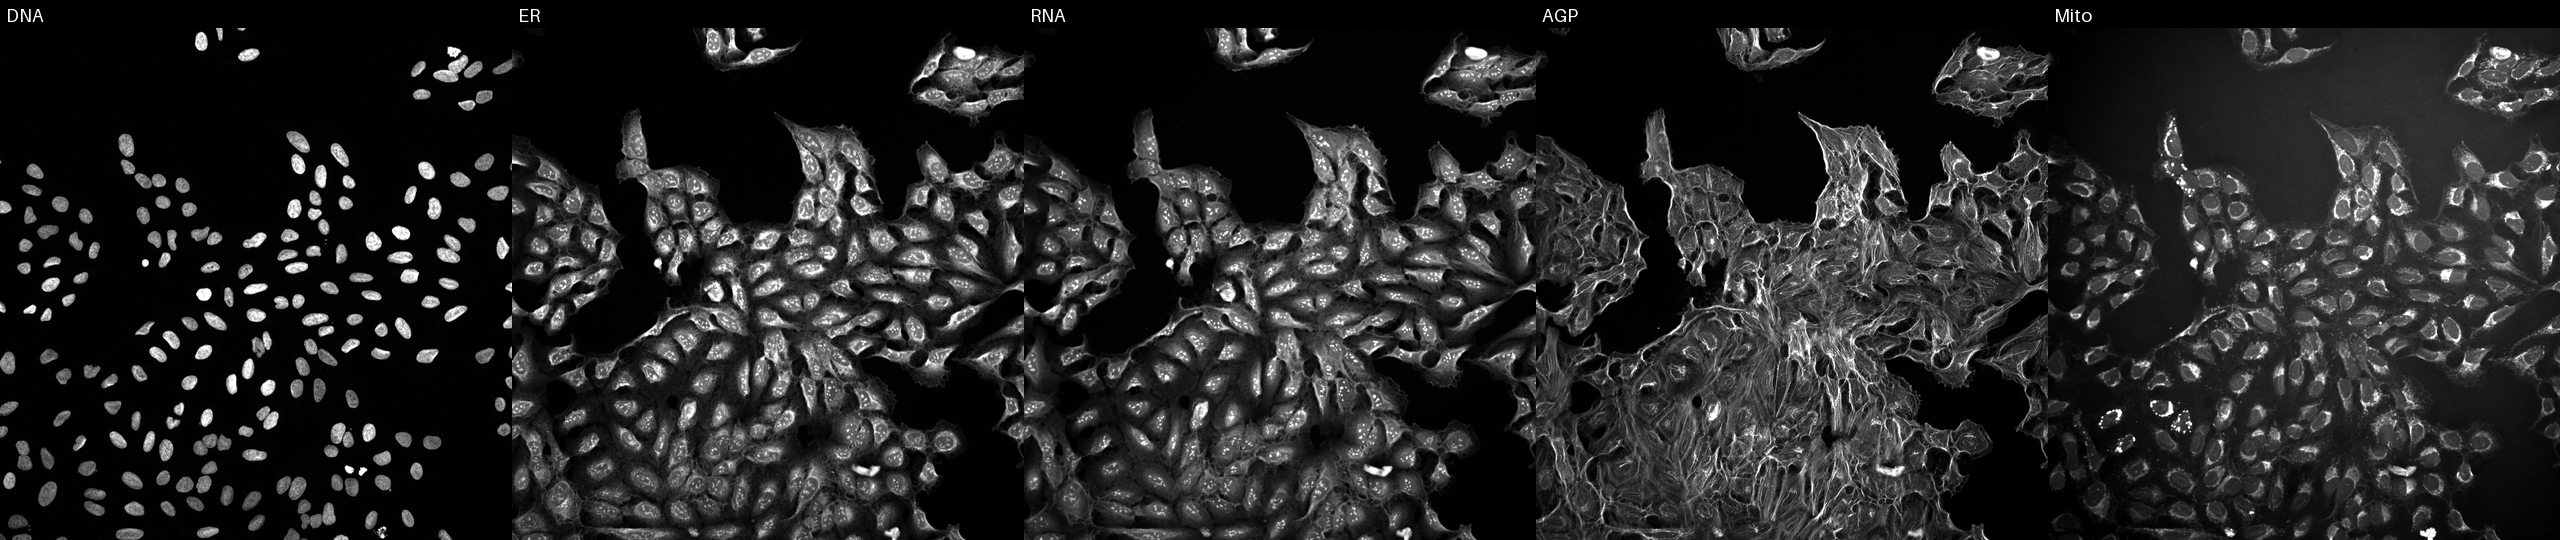
This image strip shows the five Cell Painting channels for a single field of U2OS cells exposed to a small-molecule compound (JUMP id JCP2022_062023). Panels show, left to right, DNA (nuclei); ER (endoplasmic reticulum); RNA (nucleoli and cytoplasmic RNA); AGP (actin cytoskeleton, Golgi, and plasma membrane); Mito (mitochondria).